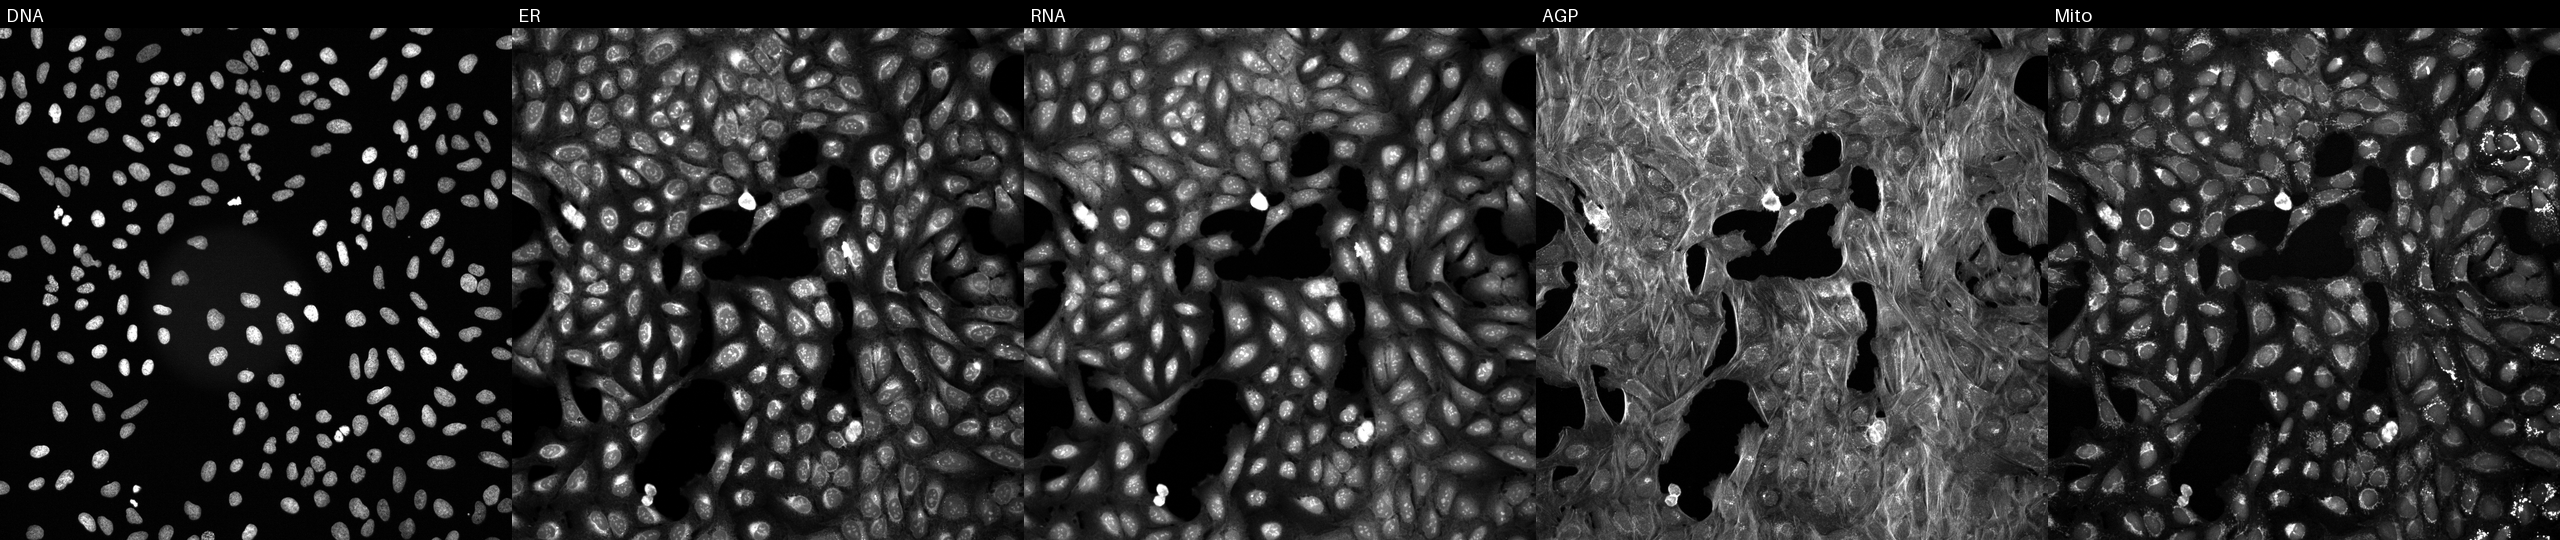
U2OS cells, Cell Painting assay, treated with a small-molecule compound. Channels (left→right): DNA (nuclei); ER (endoplasmic reticulum); RNA (nucleoli and cytoplasmic RNA); AGP (actin cytoskeleton, Golgi, and plasma membrane); Mito (mitochondria). Each panel is percentile-stretched 16-bit fluorescence. Source 6, plate 110000294901, well O10.